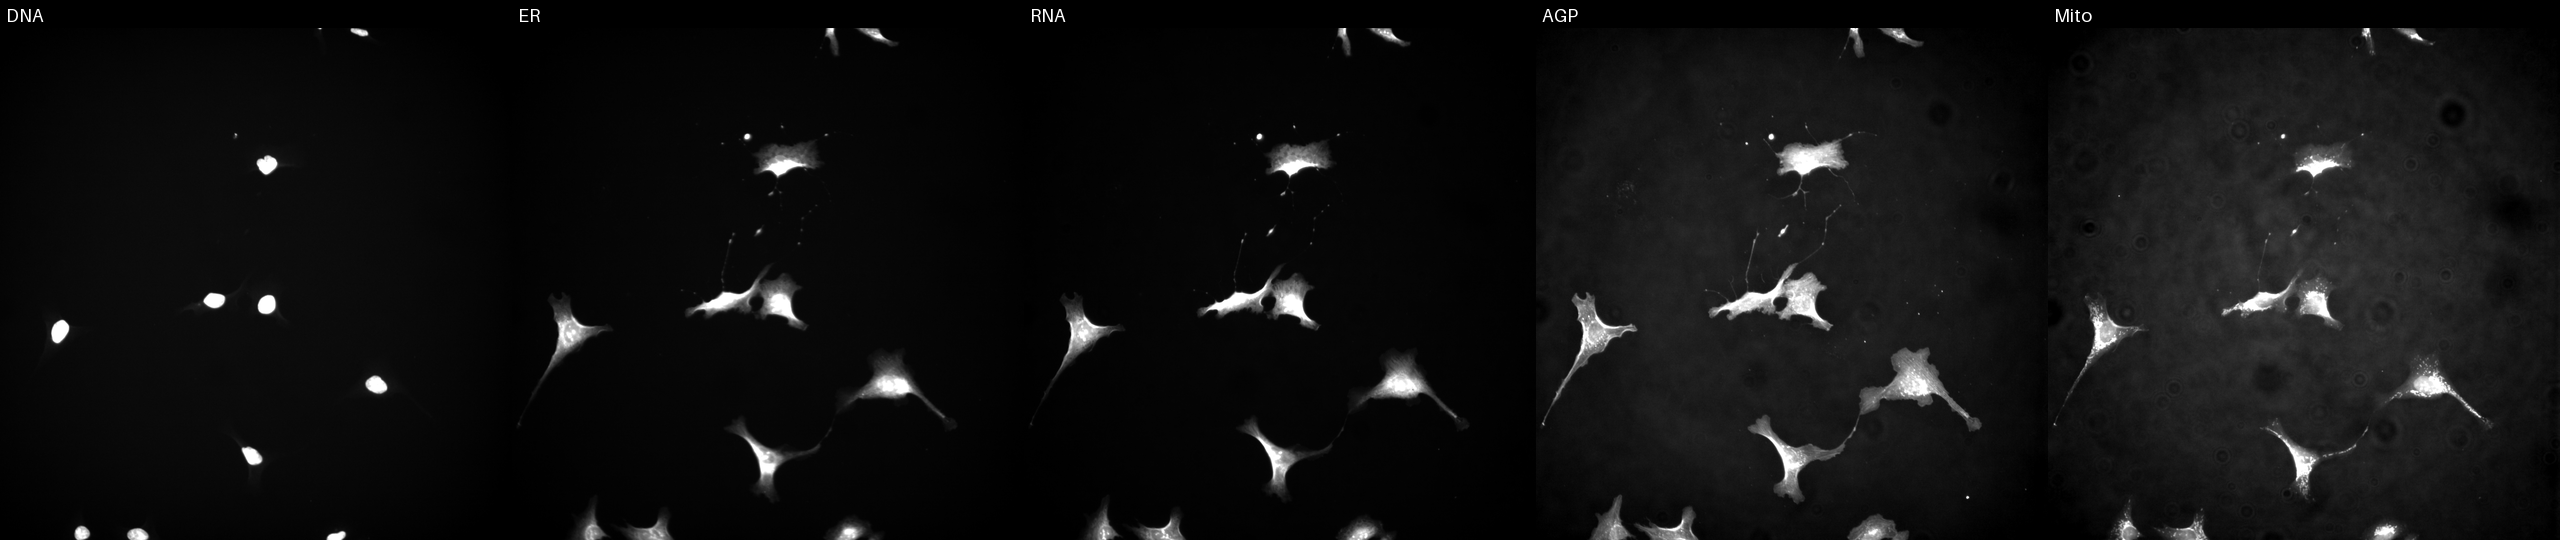
Five-channel Cell Painting image of U2OS cells overexpressing MAPK6 via ORF transduction (JUMP id JCP2022_913827). From left to right: DNA (nuclei); ER (endoplasmic reticulum); RNA (nucleoli and cytoplasmic RNA); AGP (actin cytoskeleton, Golgi, and plasma membrane); Mito (mitochondria).